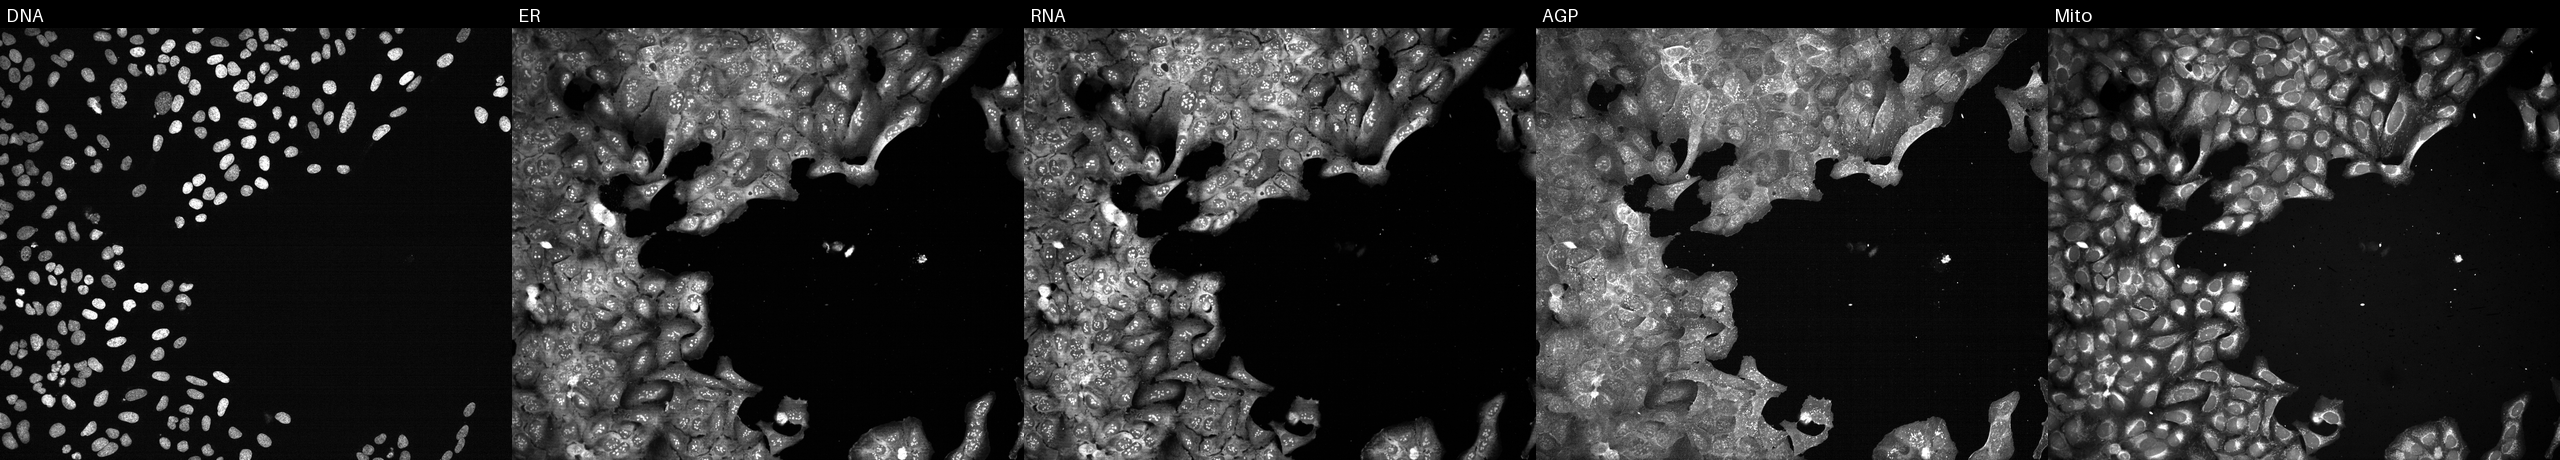
U2OS cells, Cell Painting assay, with ASGR1 knocked out by CRISPR (JUMP id JCP2022_800639). Panels show, left to right, DNA, ER, RNA, AGP, and Mito. Each panel is percentile-stretched 16-bit fluorescence. Source 13, plate CP-CC9-R5-01, well M14.